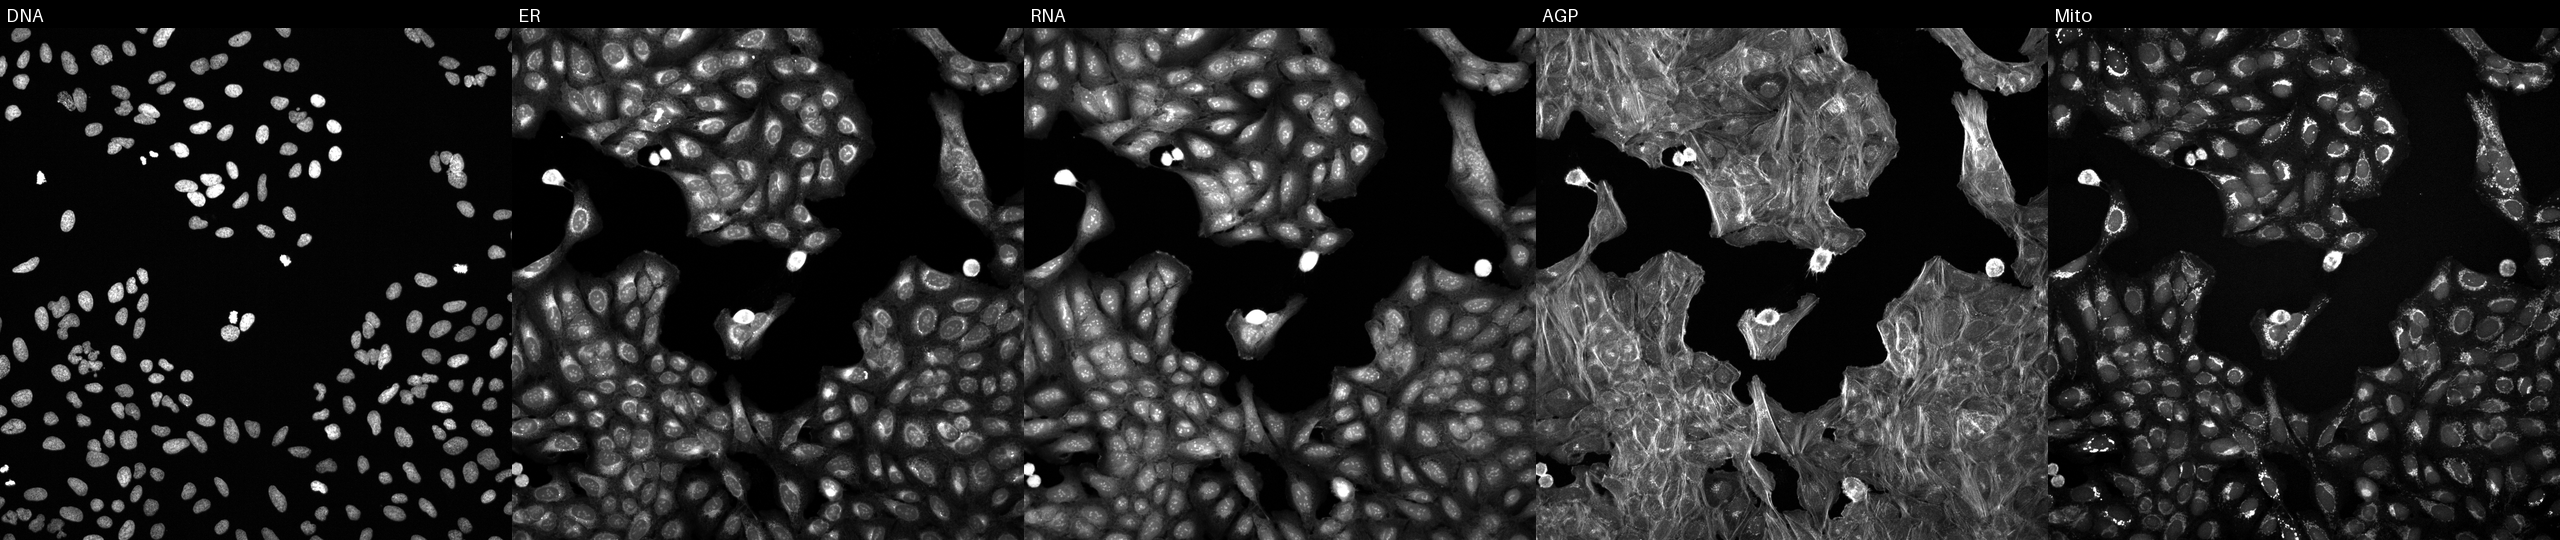
The five panels, left to right, show DNA, ER, RNA, AGP, and Mito. U2OS osteosarcoma cells treated with DMSO vehicle only (negative control). Cell Painting assay, JUMP-CP dataset.